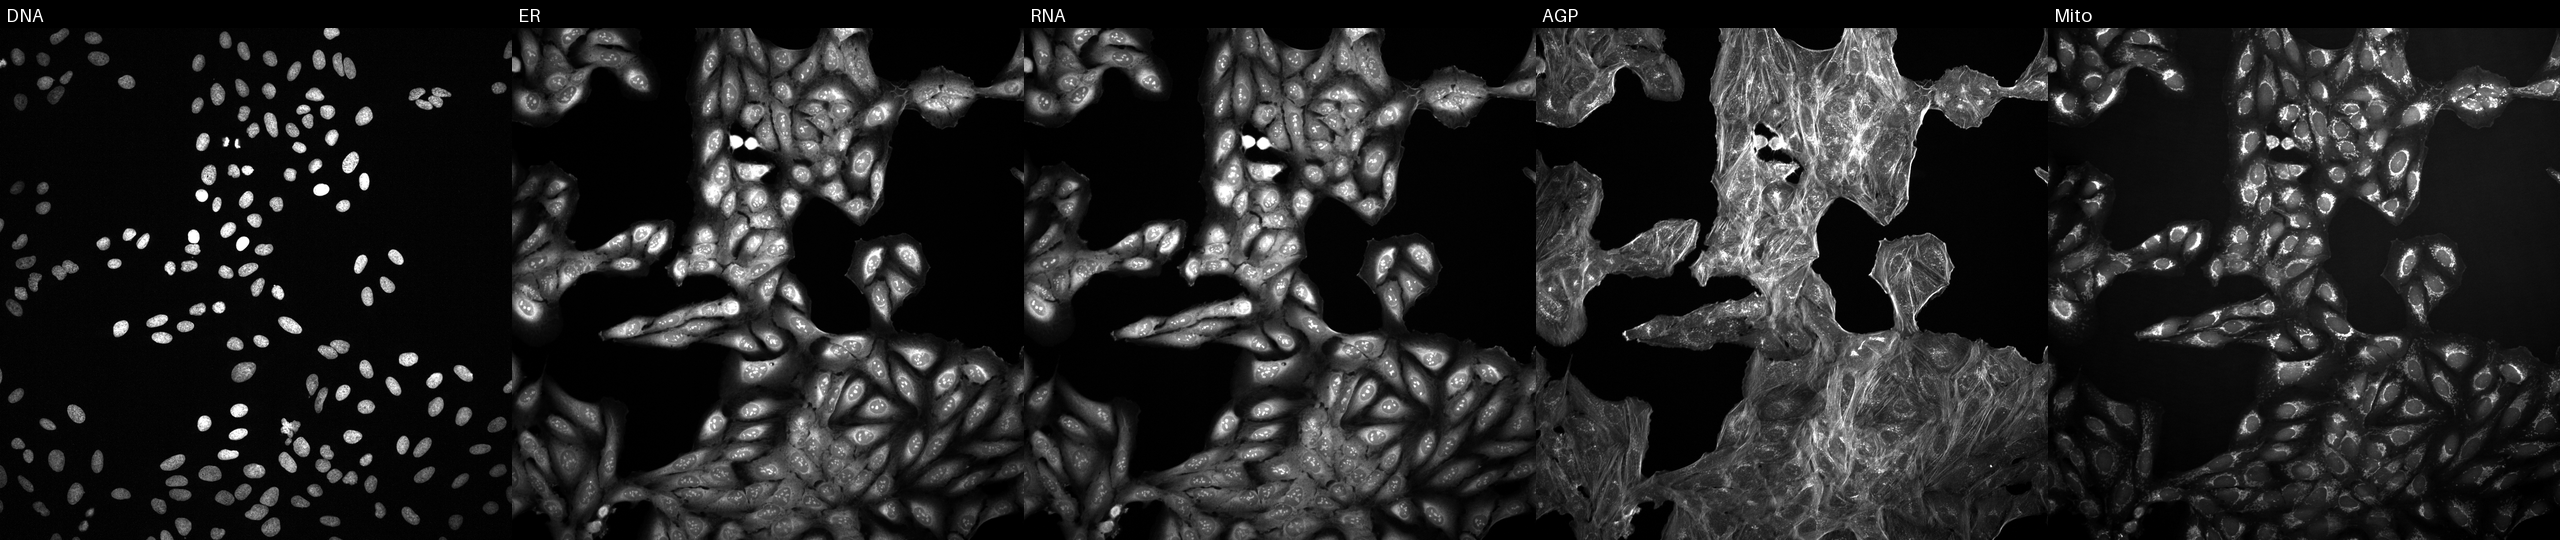
The five panels, left to right, show DNA (nuclei); ER (endoplasmic reticulum); RNA (nucleoli and cytoplasmic RNA); AGP (actin cytoskeleton, Golgi, and plasma membrane); Mito (mitochondria). U2OS osteosarcoma cells exposed to a small-molecule compound (InChIKey NMUSYJAQQFHJEW-UHFFFAOYSA-N). Cell Painting assay, JUMP-CP dataset. Source 2, plate 1053597936, well H21.